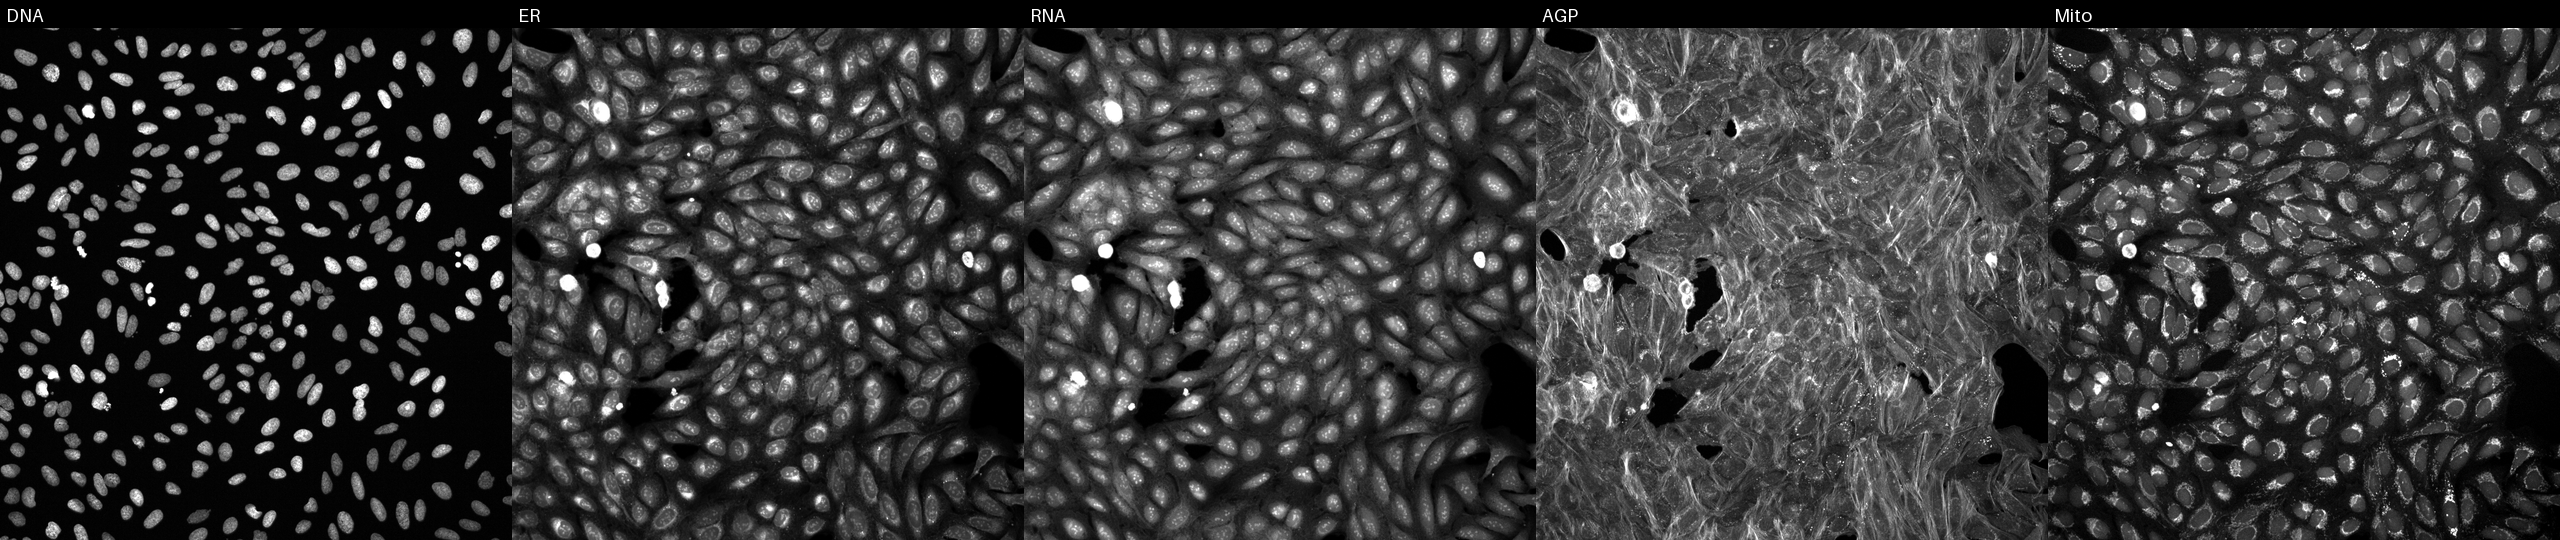
Five-channel Cell Painting image of U2OS cells treated with a small-molecule compound [SMILES: O=C1CCc2ccc(OCCCCN3CCN(c4cccc(Cl)c4Cl)CC3)cc2N1]. Channels (left→right): DNA, ER, RNA, AGP, and Mito. Source 6, plate 110000293081, well P13.